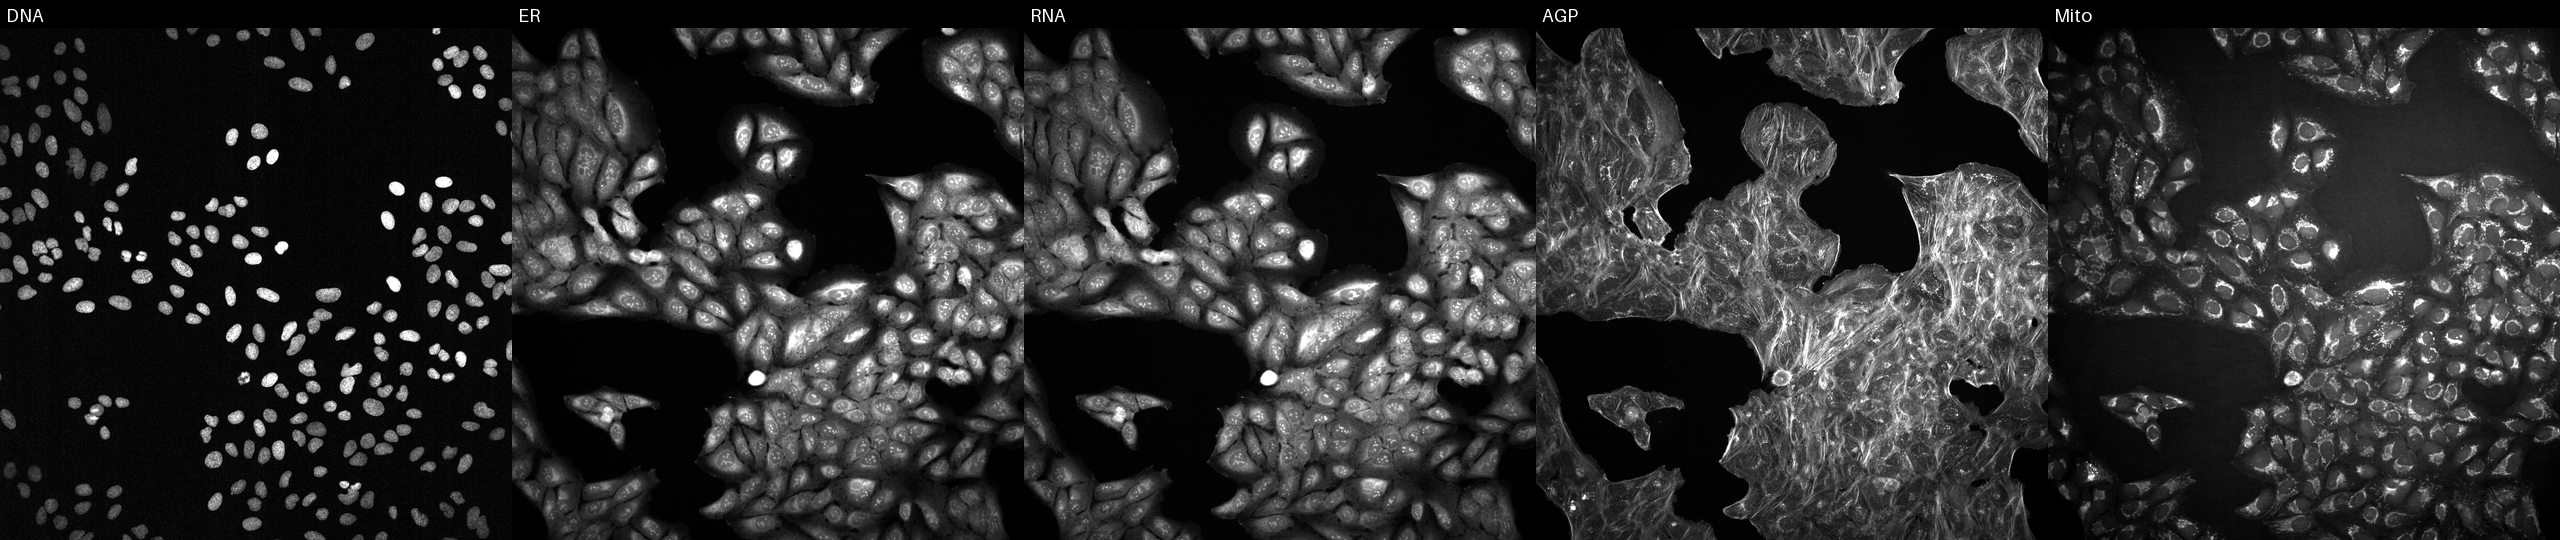
Panels show, left to right, DNA, ER, RNA, AGP, and Mito. U2OS osteosarcoma cells exposed to a small-molecule compound (InChIKey XDFKWGIBQMHSOH-UHFFFAOYSA-N). Cell Painting assay, JUMP-CP dataset.